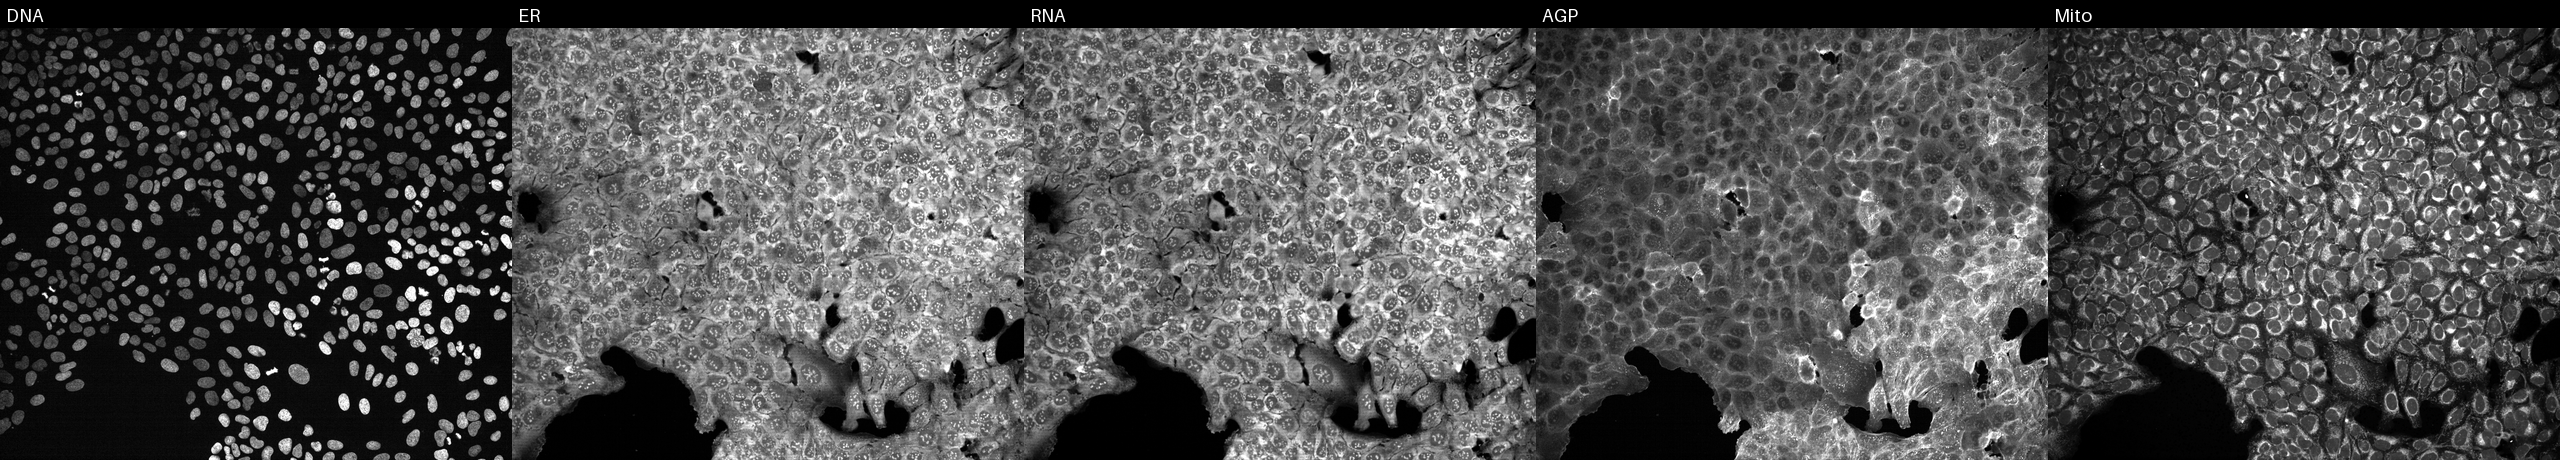
This image strip shows the five Cell Painting channels for a single field of U2OS cells exposed to the positive-control compound LY2109761 (JUMP id JCP2022_035095). Channels (left→right): DNA, ER, RNA, AGP, and Mito.